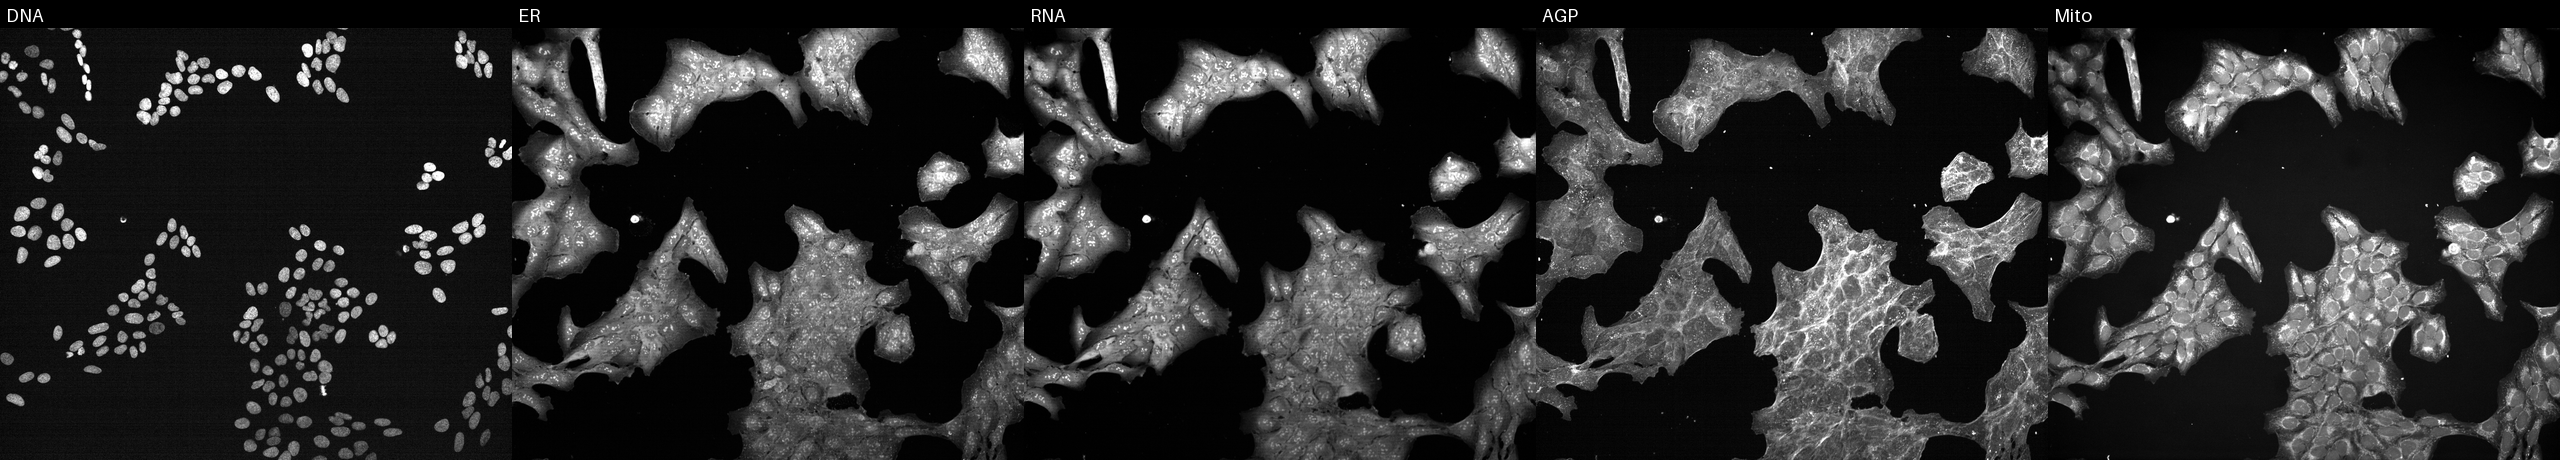
U2OS cells, Cell Painting assay, exposed to the positive-control compound LY2109761 (JUMP id JCP2022_035095). Panels show, left to right, DNA (nuclei); ER (endoplasmic reticulum); RNA (nucleoli and cytoplasmic RNA); AGP (actin cytoskeleton, Golgi, and plasma membrane); Mito (mitochondria). Each panel is percentile-stretched 16-bit fluorescence. Source 7, plate CP2-SC1-25, well O09.